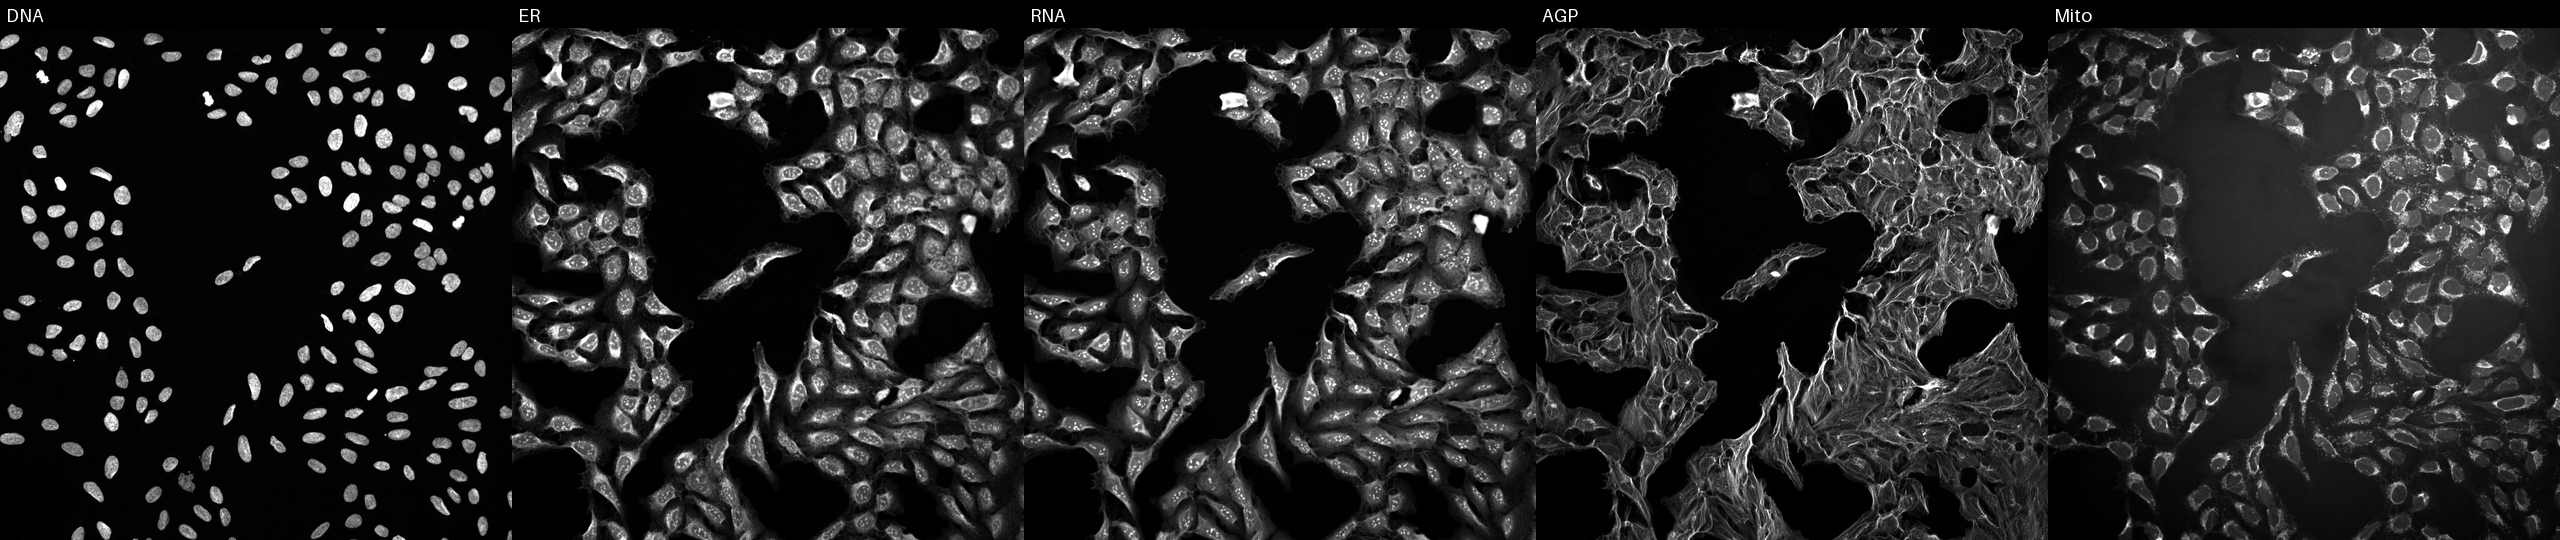
U2OS cells, Cell Painting assay, exposed to a small-molecule compound (InChIKey CEUORZQYGODEFX-UHFFFAOYSA-N) [SMILES: O=C1CCc2ccc(OCCCCN3CCN(c4cccc(Cl)c4Cl)CC3)cc2N1]. Panels show, left to right, Hoechst 33342, concanavalin A, SYTO 14, phalloidin and WGA, MitoTracker. Each panel is percentile-stretched 16-bit fluorescence.